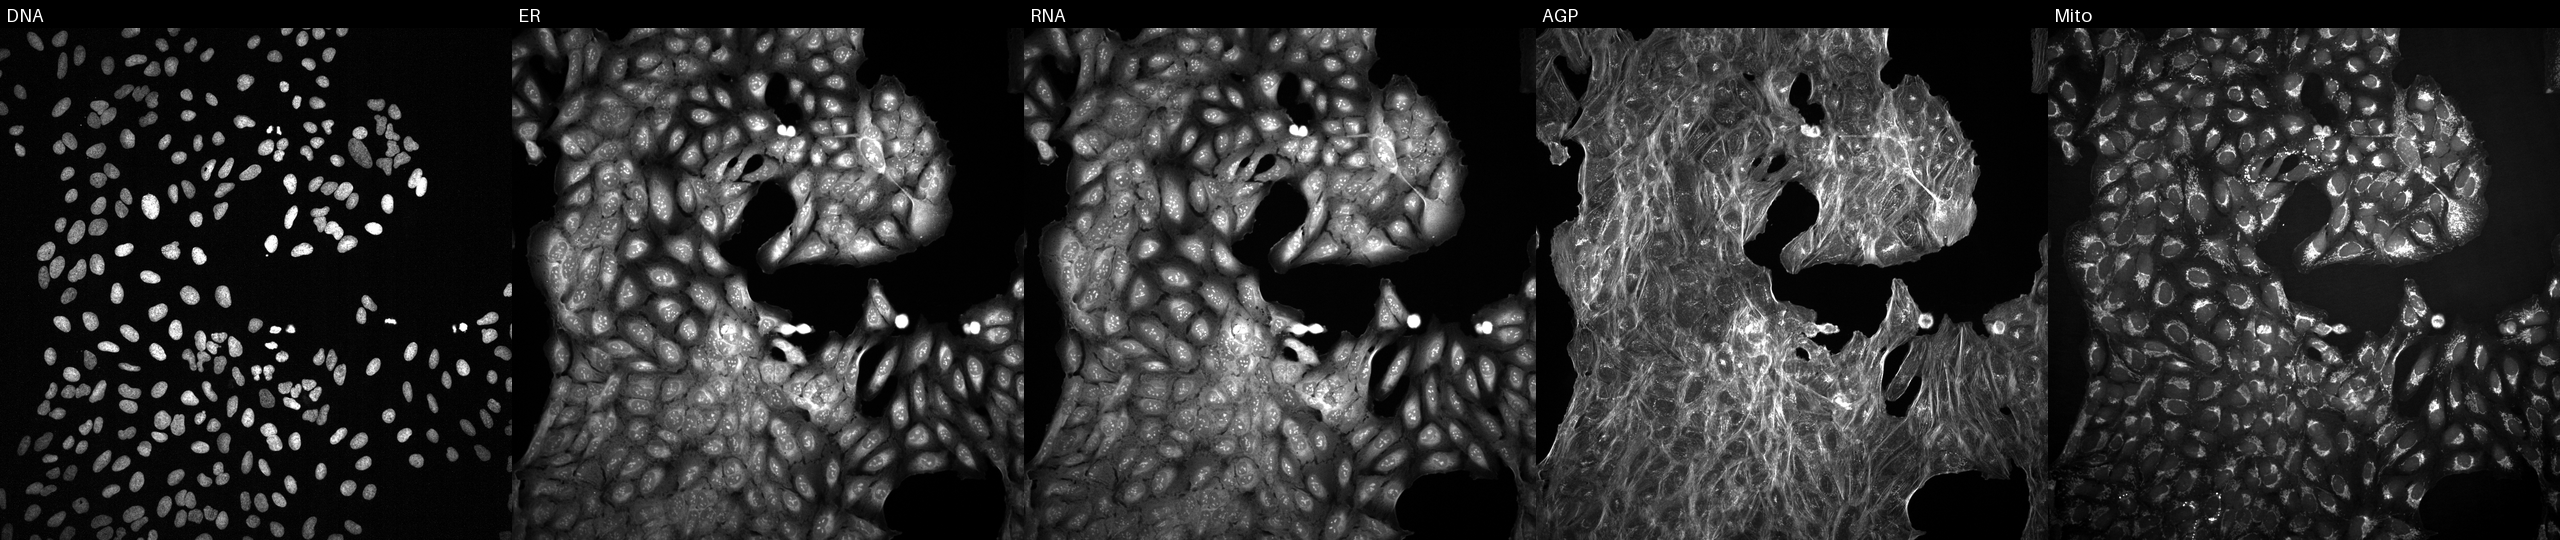
High-content fluorescence microscopy (Cell Painting). Cell line: U2OS. Perturbation: treated with a small-molecule compound (InChIKey YCYMCMYLORLIJX-UHFFFAOYSA-N) [SMILES: CCCCCCC(CCC)C(=O)O]. Panels show, left to right, Hoechst 33342, concanavalin A, SYTO 14, phalloidin and WGA, MitoTracker.